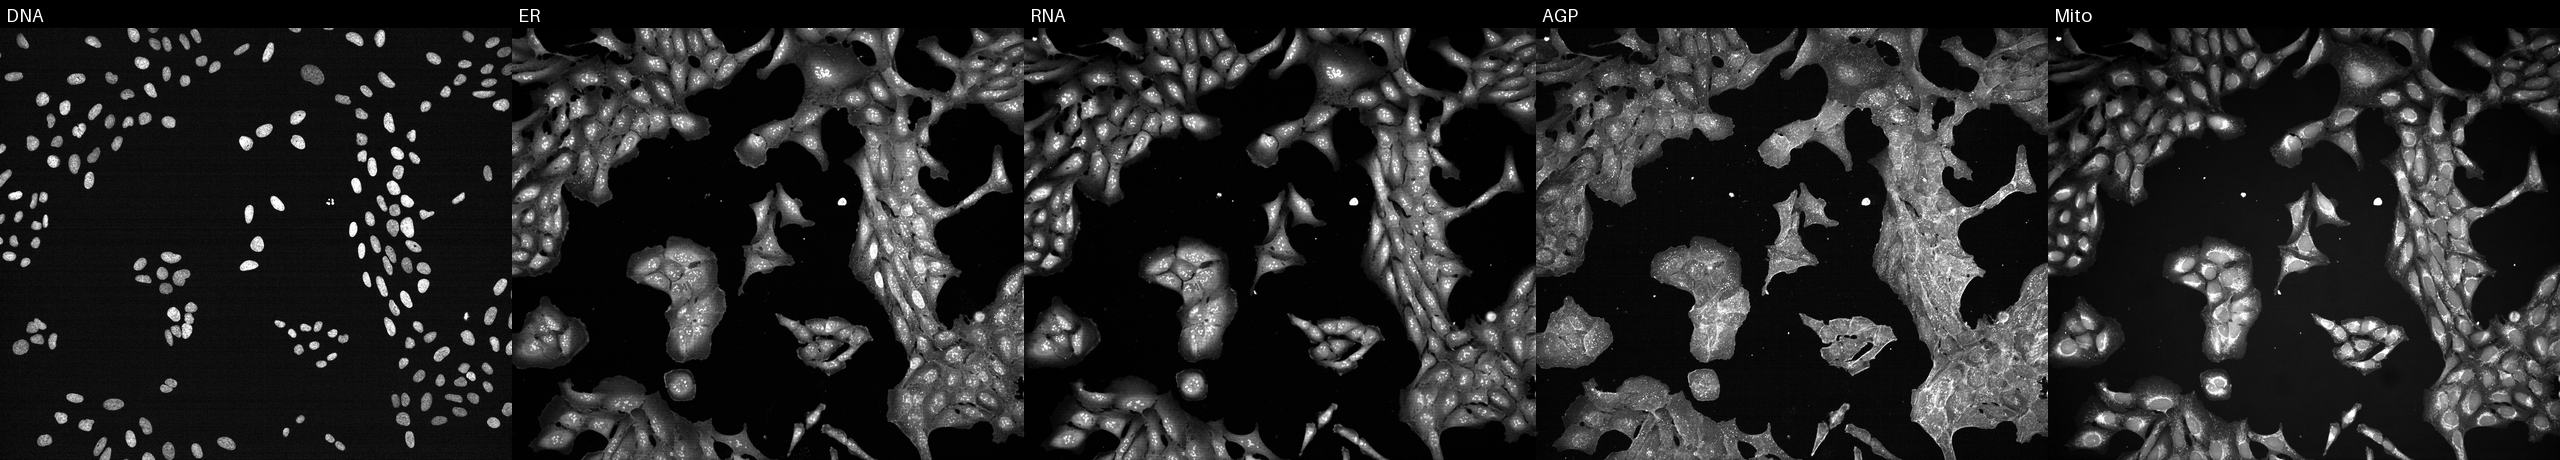
Five-channel Cell Painting image of U2OS cells exposed to a small-molecule compound. From left to right: Hoechst 33342, concanavalin A, SYTO 14, phalloidin and WGA, MitoTracker.